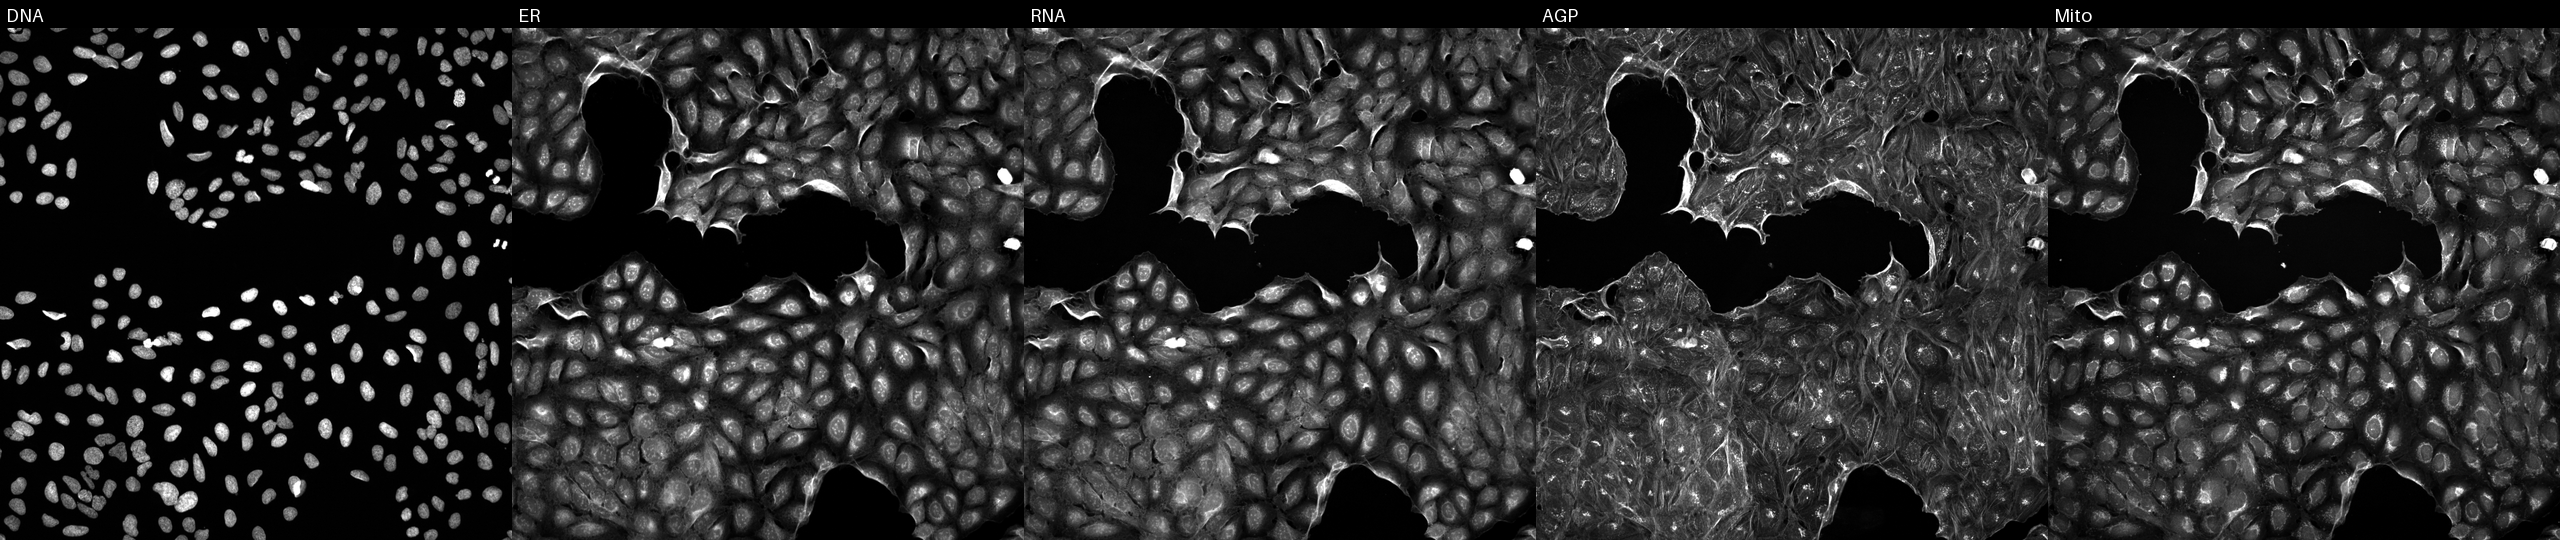
Five-channel Cell Painting image of U2OS cells treated with a small-molecule compound (InChIKey KWZSIFCFYGEYCI-UHFFFAOYSA-N). From left to right: DNA, ER, RNA, AGP, and Mito.